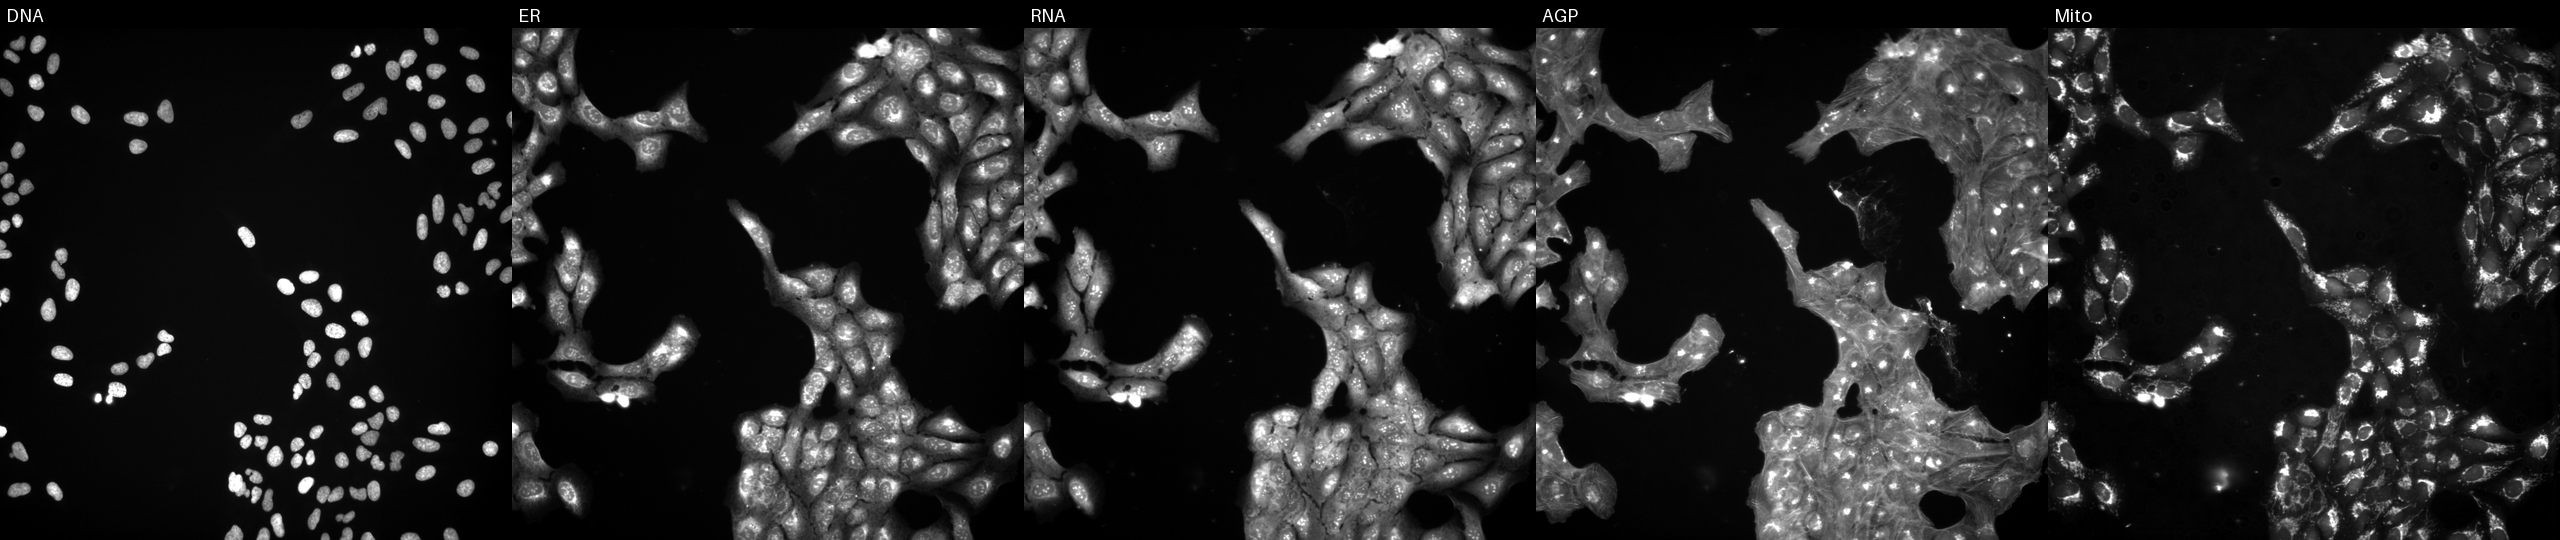
High-content fluorescence microscopy (Cell Painting). Cell line: U2OS. Perturbation: treated with DMSO vehicle only (negative control) (JUMP id JCP2022_033924). Channels (left→right): DNA, ER, RNA, AGP, and Mito.